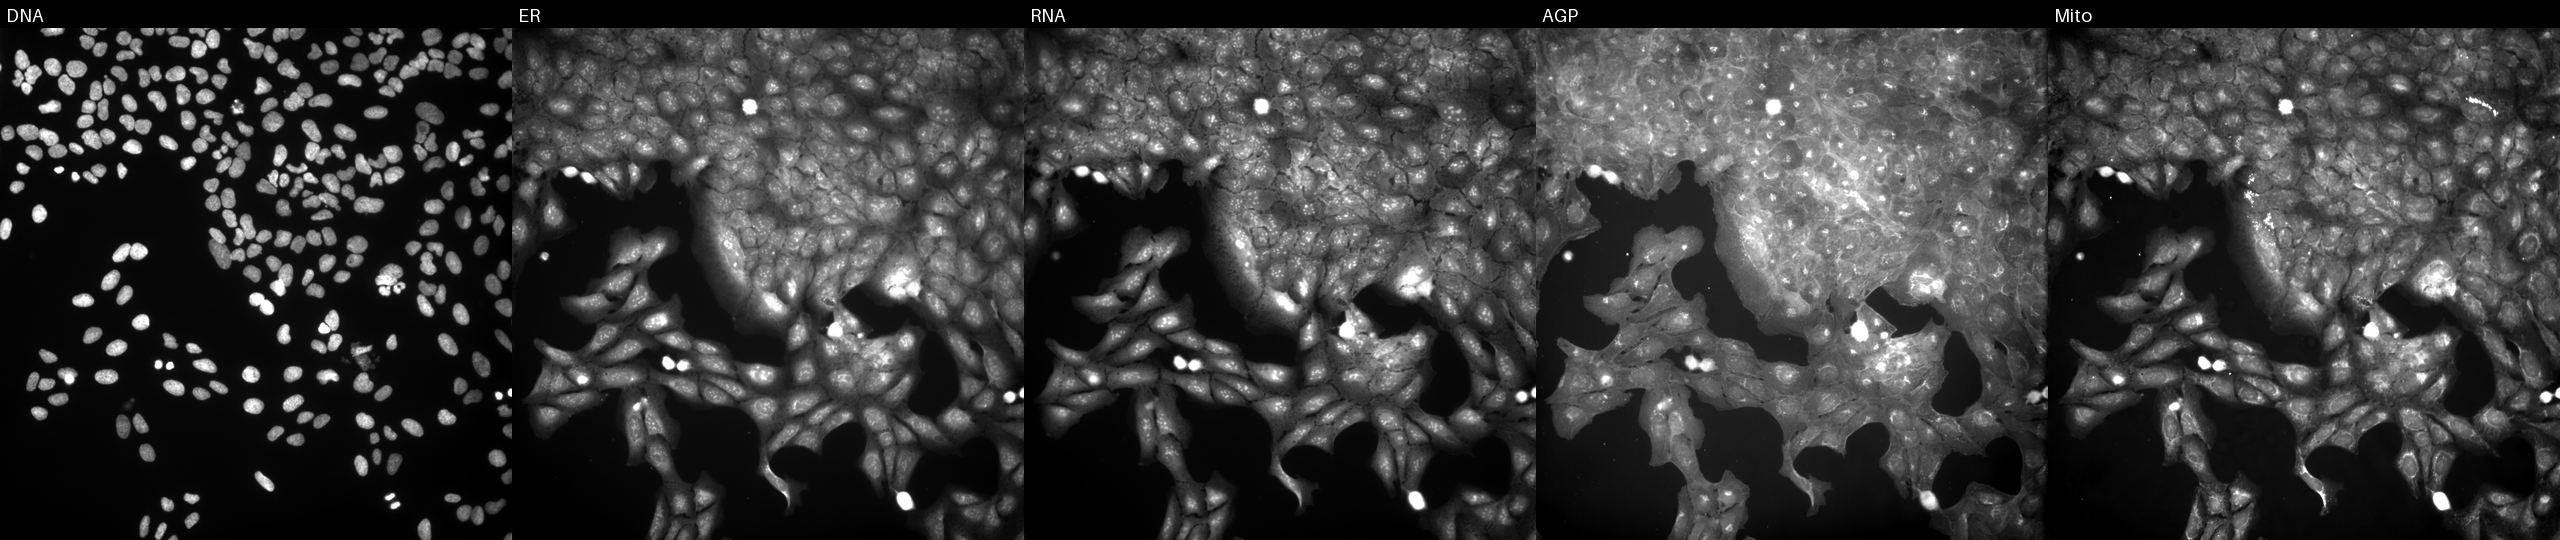
High-content fluorescence microscopy (Cell Painting). Cell line: U2OS. Perturbation: treated with a small-molecule compound (InChIKey SKZHRUFSZCGJCQ-UHFFFAOYSA-N). Panels show, left to right, DNA (nuclei); ER (endoplasmic reticulum); RNA (nucleoli and cytoplasmic RNA); AGP (actin cytoskeleton, Golgi, and plasma membrane); Mito (mitochondria). Source 9, plate GR00003382, well M21.